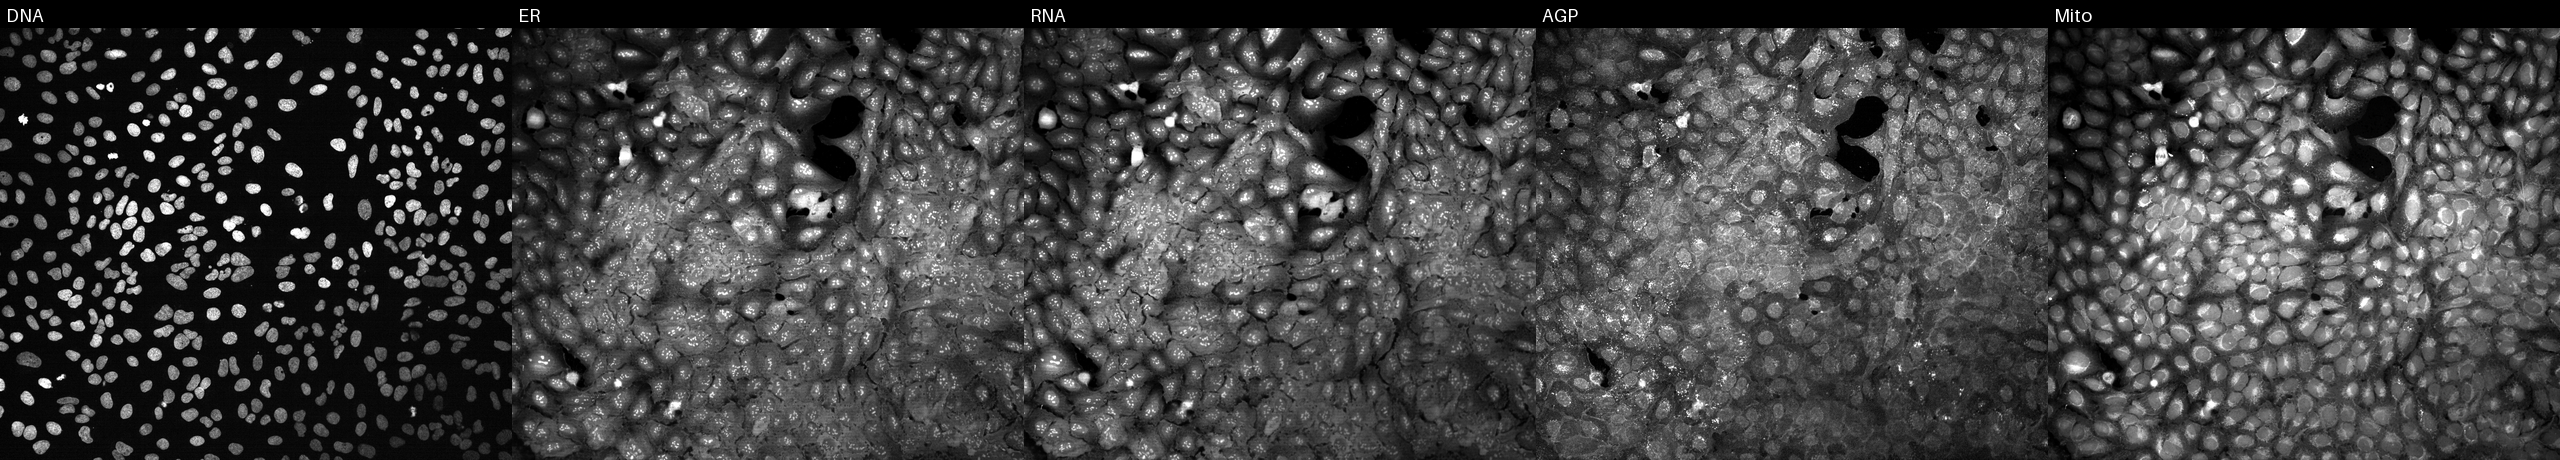
U2OS cells, Cell Painting assay, following CRISPR knockout of GLUD1 (JUMP id JCP2022_802741). Panels show, left to right, DNA, ER, RNA, AGP, and Mito. Each panel is percentile-stretched 16-bit fluorescence.